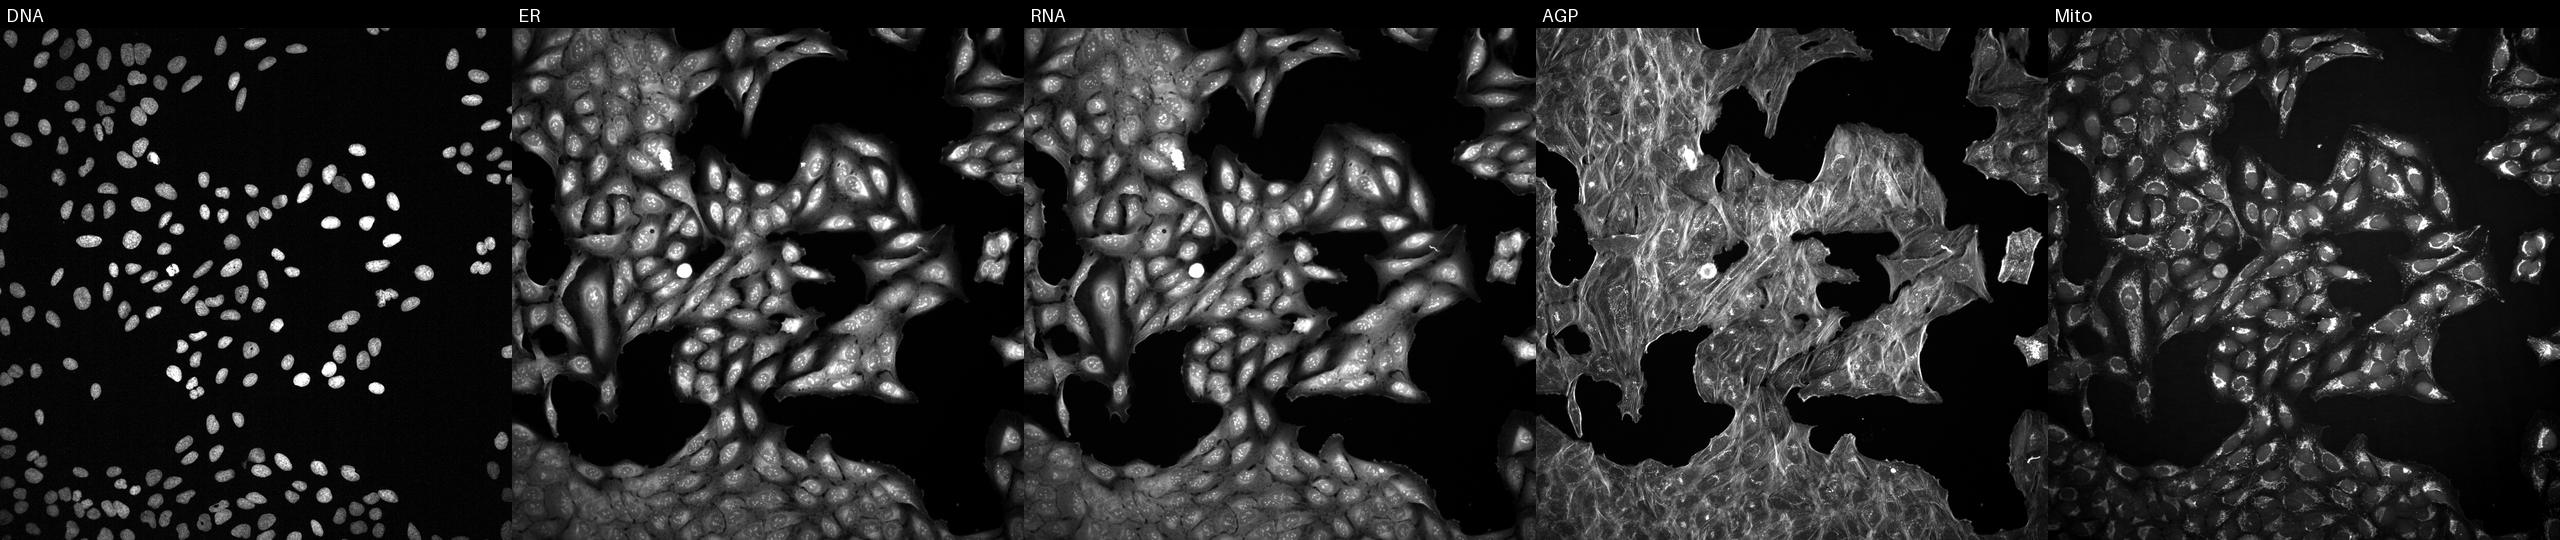
Five-channel Cell Painting image of U2OS cells perturbed with a small-molecule compound (JUMP id JCP2022_062315). The five panels, left to right, show DNA, ER, RNA, AGP, and Mito.